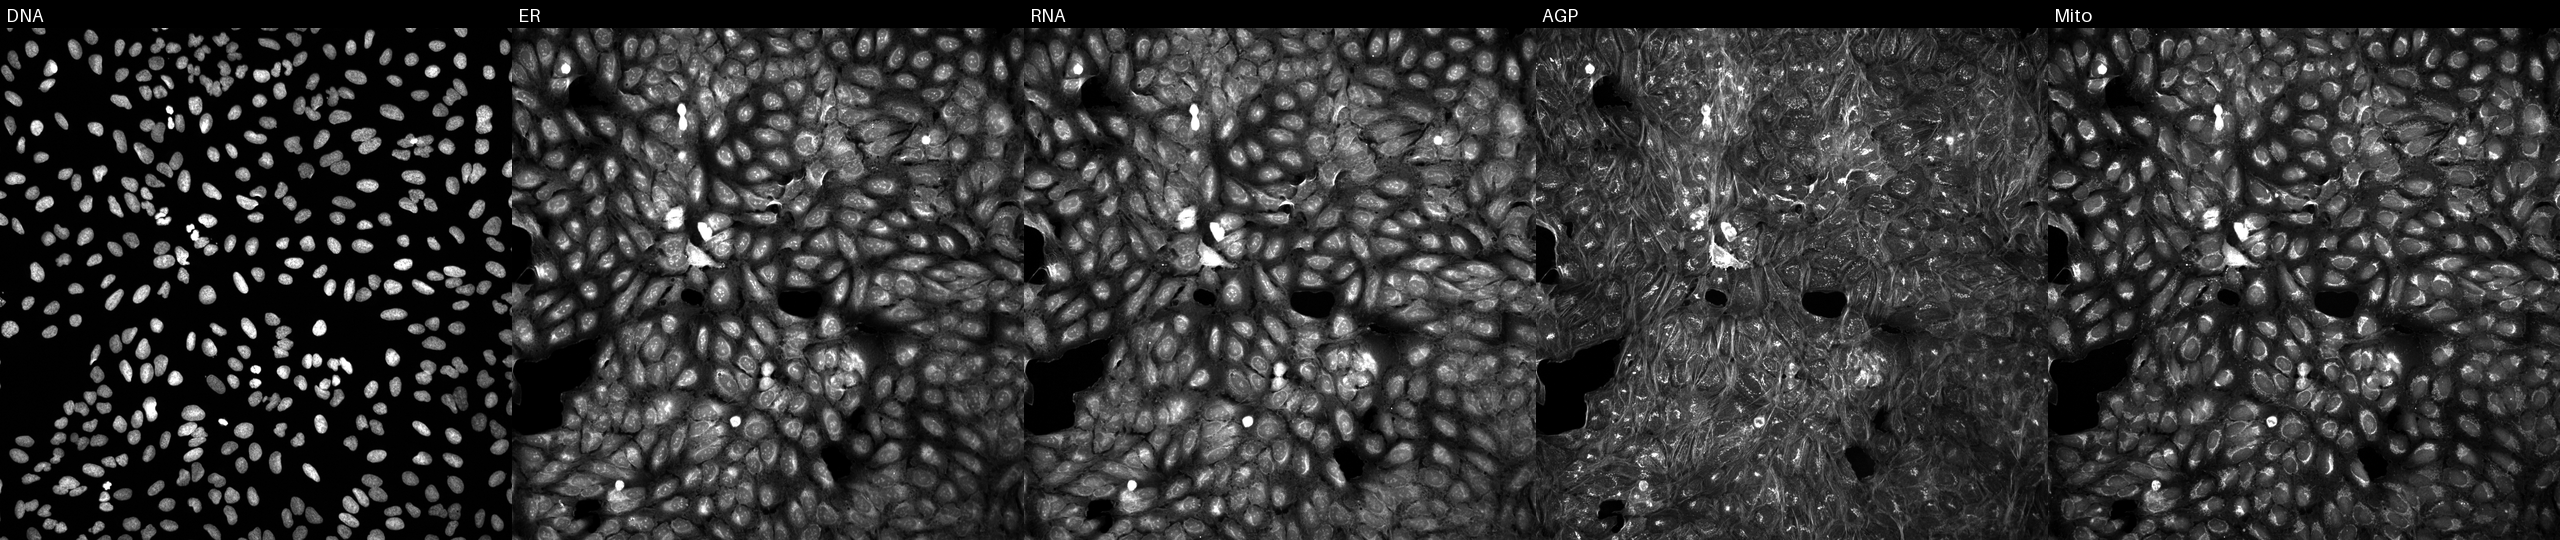
U2OS cells, Cell Painting assay, perturbed with a small-molecule compound (JUMP id JCP2022_088088). The five panels, left to right, show Hoechst 33342, concanavalin A, SYTO 14, phalloidin and WGA, MitoTracker. Each panel is percentile-stretched 16-bit fluorescence.